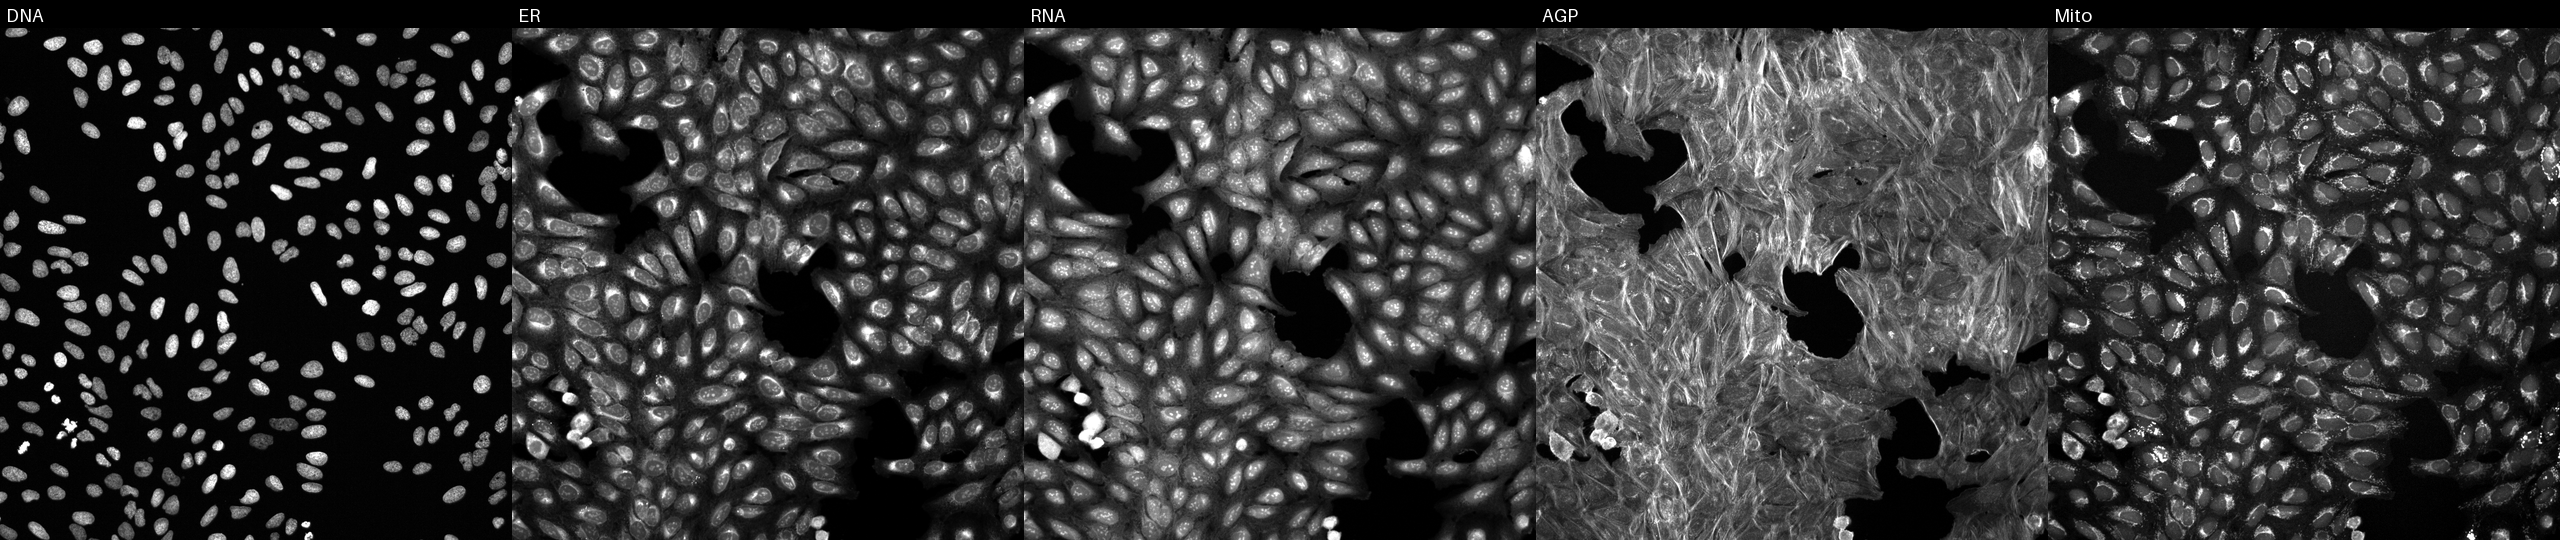
Five-channel Cell Painting image of U2OS cells exposed to DMSO alone as a negative control. From left to right: DNA (nuclei); ER (endoplasmic reticulum); RNA (nucleoli and cytoplasmic RNA); AGP (actin cytoskeleton, Golgi, and plasma membrane); Mito (mitochondria).